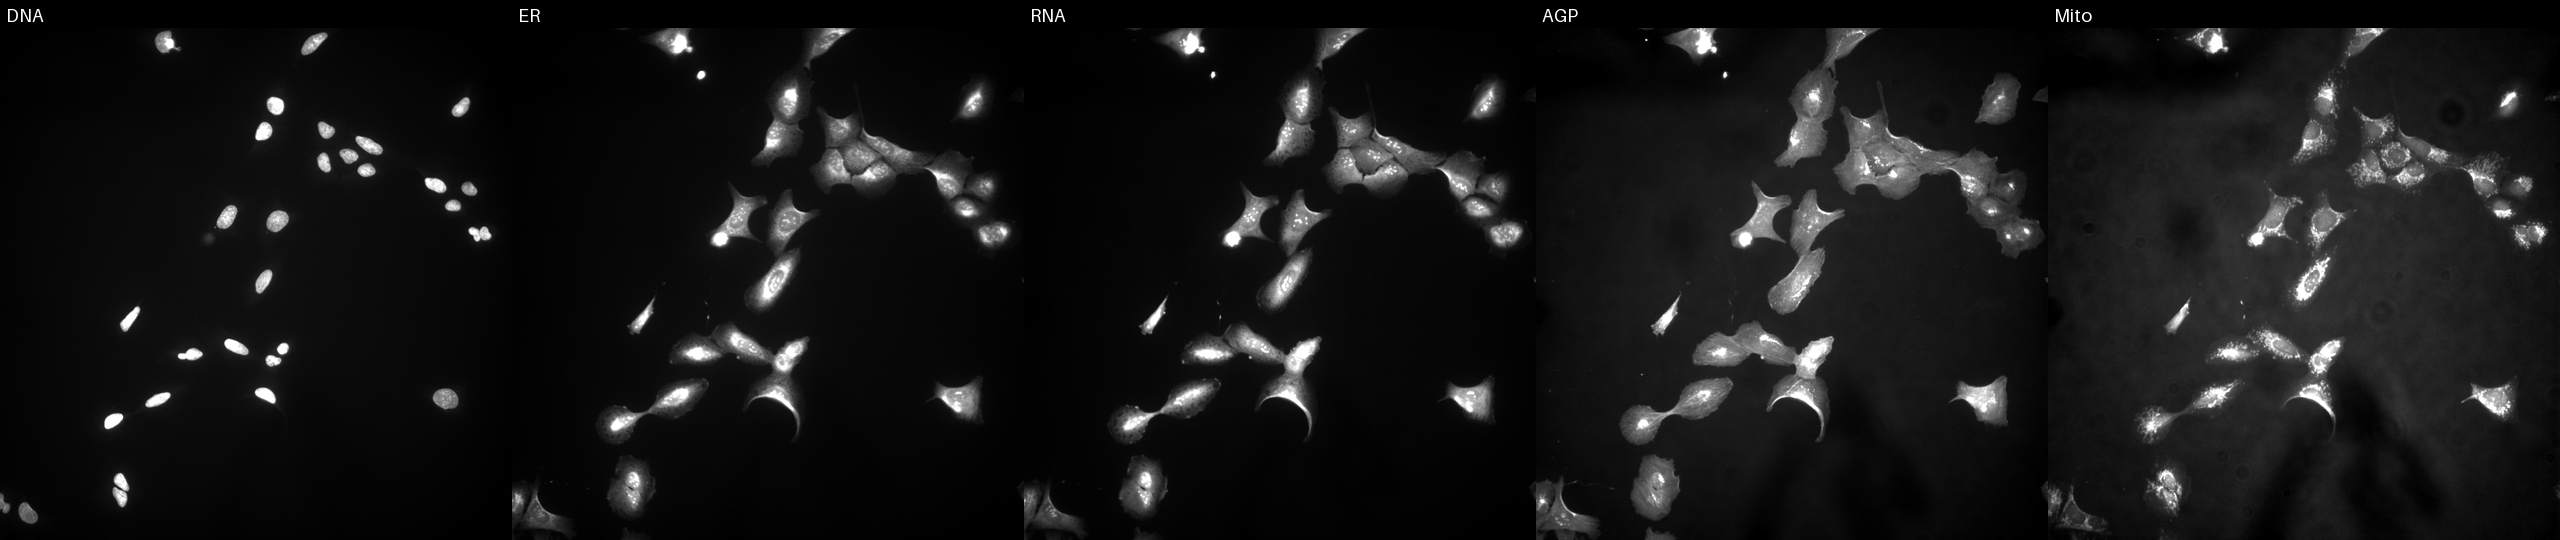
U2OS cells, Cell Painting assay, with HNRNPF overexpressed (ORF). The five panels, left to right, show DNA (nuclei); ER (endoplasmic reticulum); RNA (nucleoli and cytoplasmic RNA); AGP (actin cytoskeleton, Golgi, and plasma membrane); Mito (mitochondria). Each panel is percentile-stretched 16-bit fluorescence.